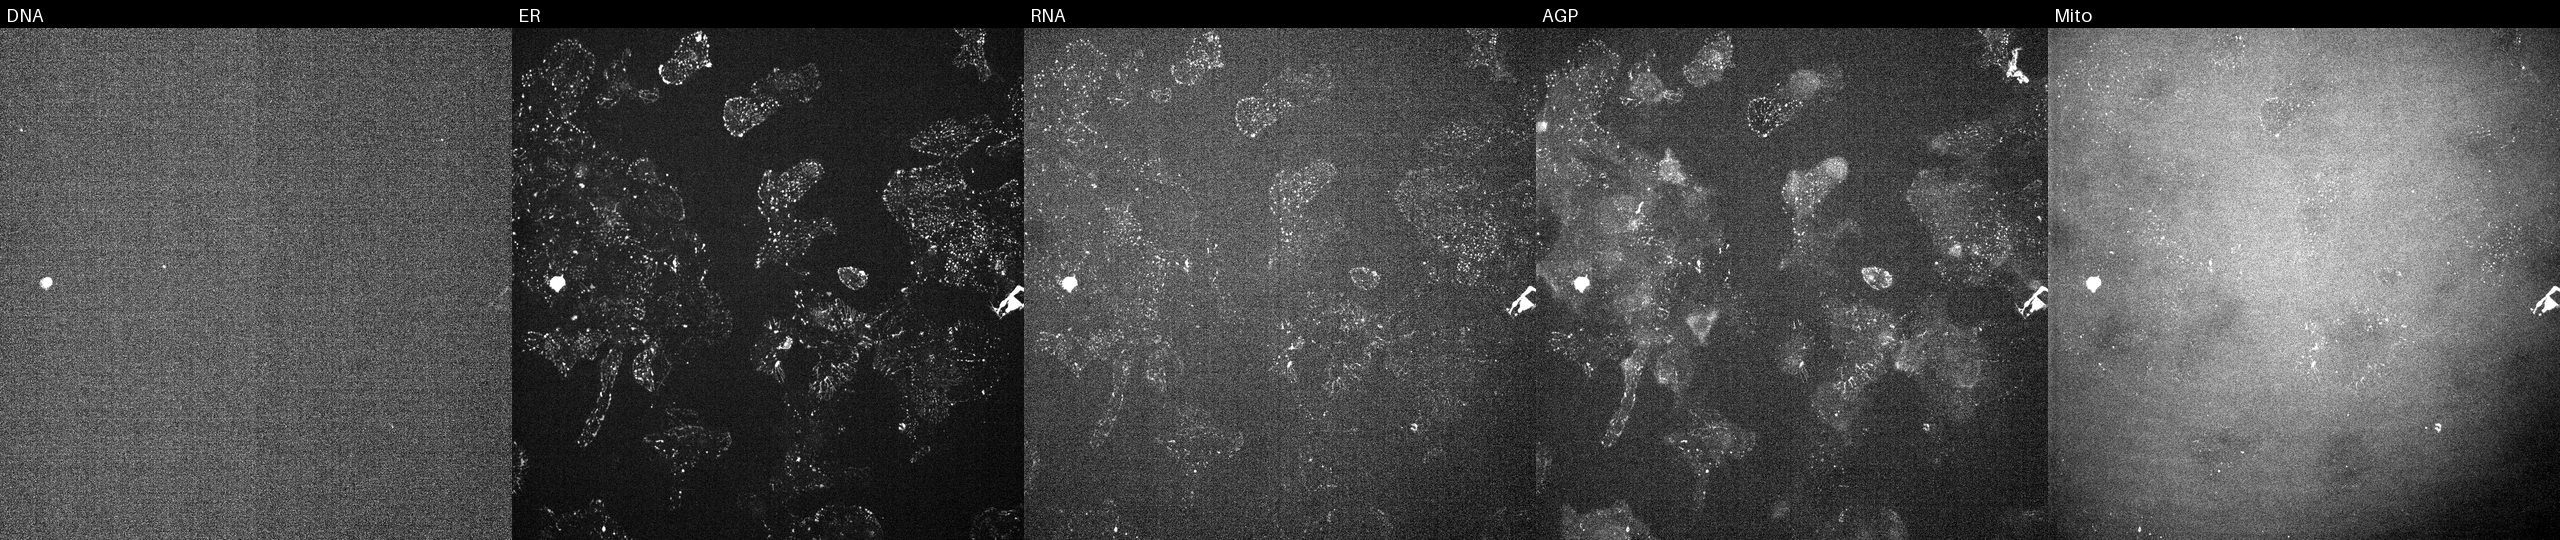
High-content fluorescence microscopy (Cell Painting). Cell line: U2OS. Perturbation: perturbed with a small-molecule compound (InChIKey CANBMWXJDLUDFF-UHFFFAOYSA-N) [SMILES: Cc1ccc(N=C2CC(=O)c3sc(C)nc3C2=O)cc1]. Panels show, left to right, DNA, ER, RNA, AGP, and Mito.